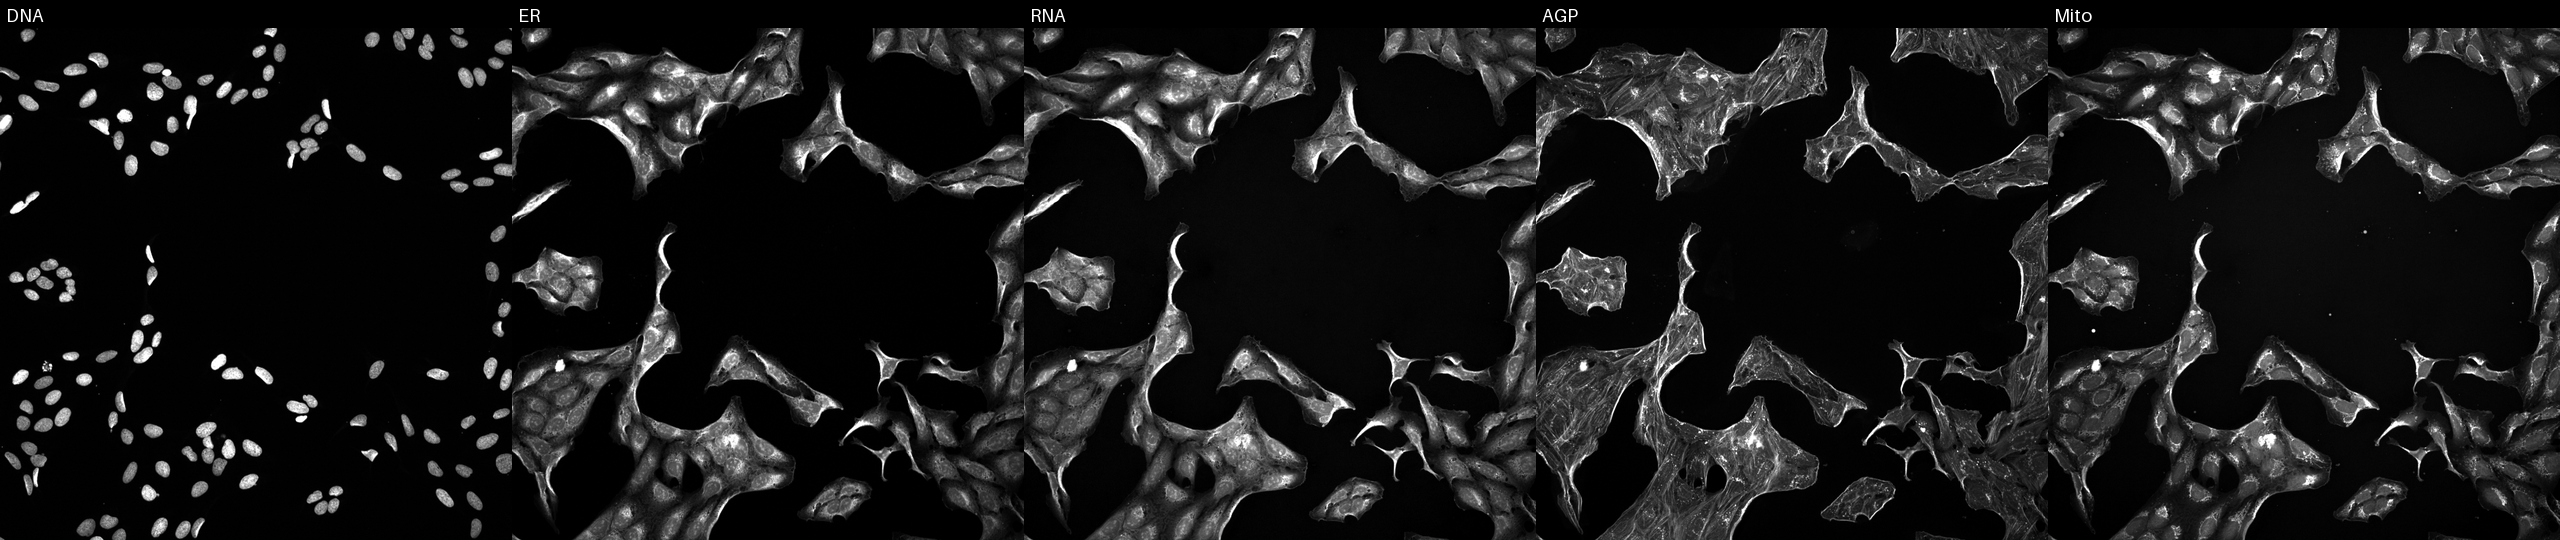
JUMP Cell Painting — TARGET2 plate. U2OS cells exposed to a small-molecule compound (InChIKey VERWOWGGCGHDQE-UHFFFAOYSA-N). The five panels, left to right, show DNA, ER, RNA, AGP, and Mito. Source 5, plate ACPJUM051, well J19.